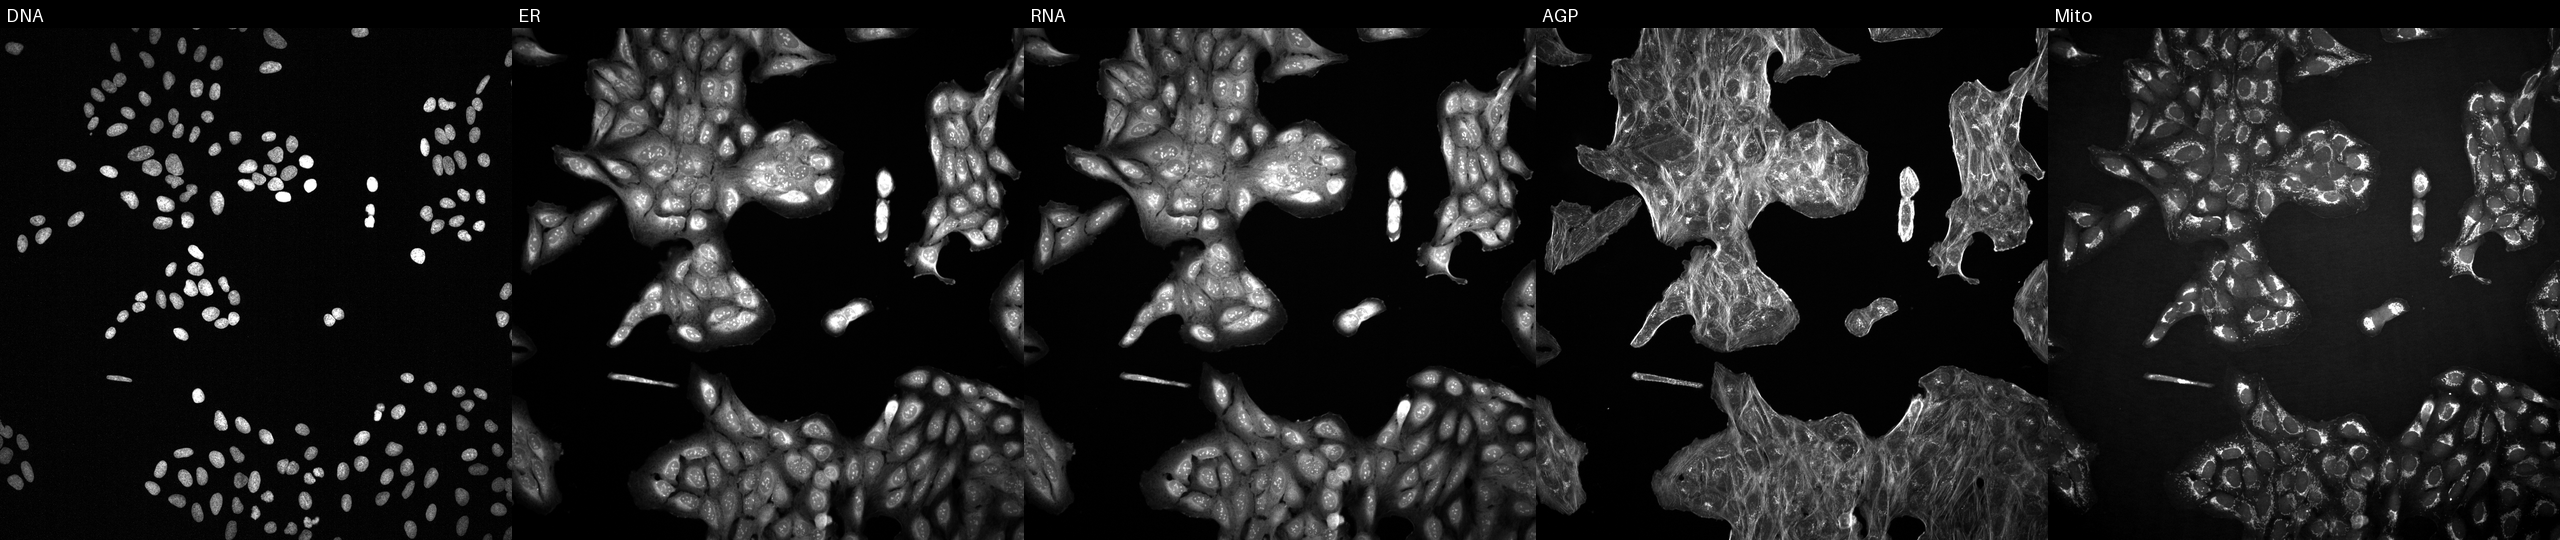
From left to right: DNA, ER, RNA, AGP, and Mito. U2OS osteosarcoma cells treated with a small-molecule compound (InChIKey AQMWDQFBXFOKHX-UHFFFAOYSA-N) [SMILES: O=c1c(Cl)cn(Cc2ccc([N+](=O)[O-])cc2)c(=O)n1Cc1ccc([N+](=O)[O-])cc1] (JUMP id JCP2022_003148). Cell Painting assay, JUMP-CP dataset.